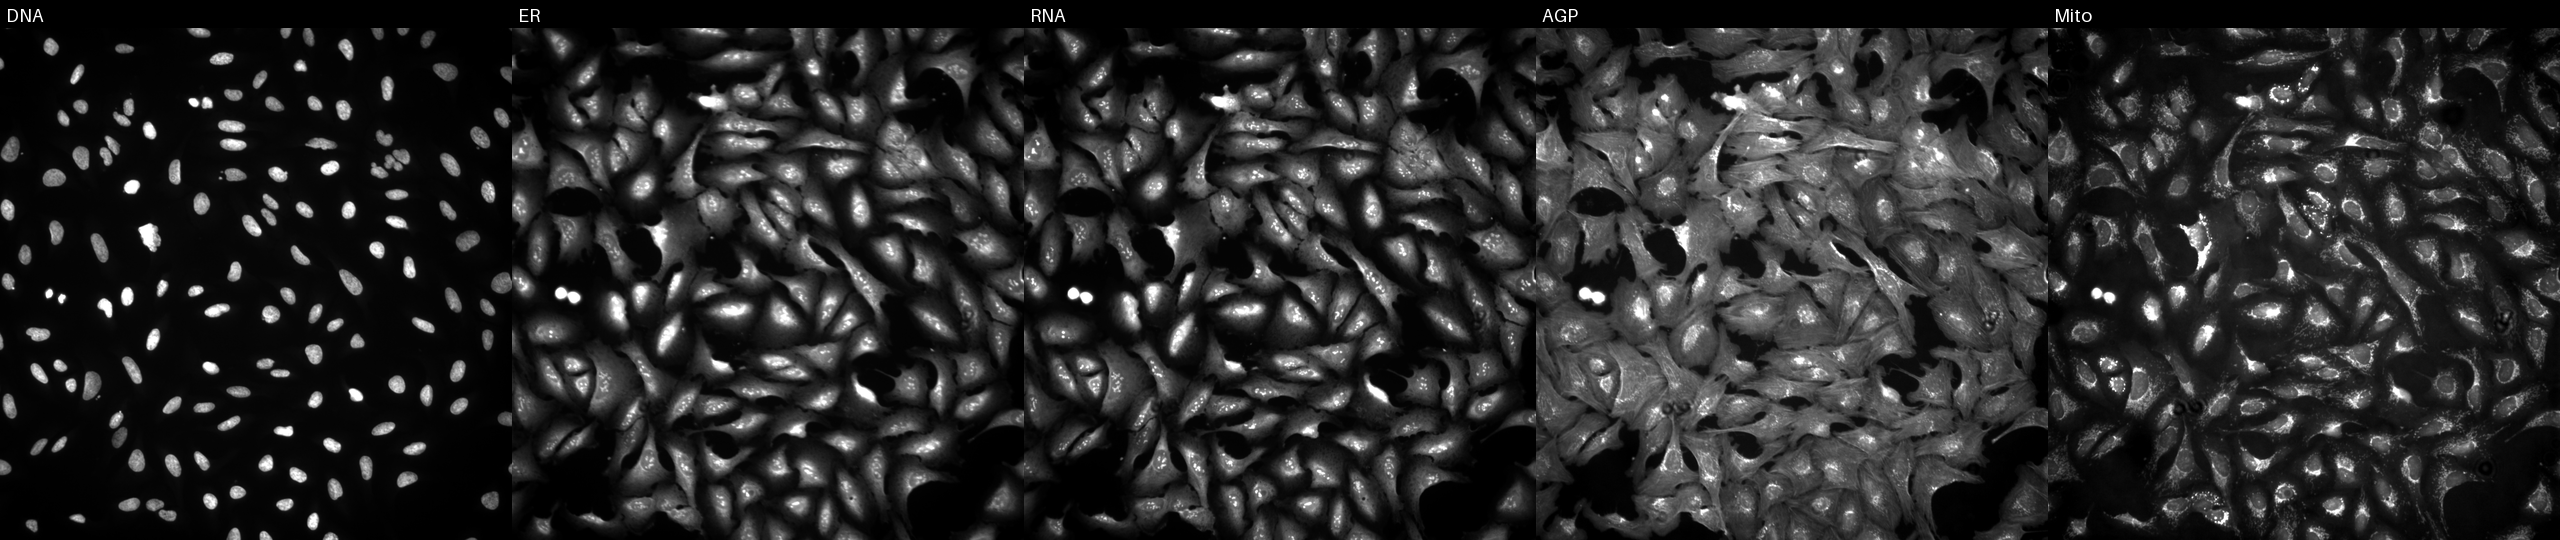
High-content fluorescence microscopy (Cell Painting). Cell line: U2OS. Perturbation: in an empty control well (no perturbation). Channels (left→right): Hoechst 33342, concanavalin A, SYTO 14, phalloidin and WGA, MitoTracker.